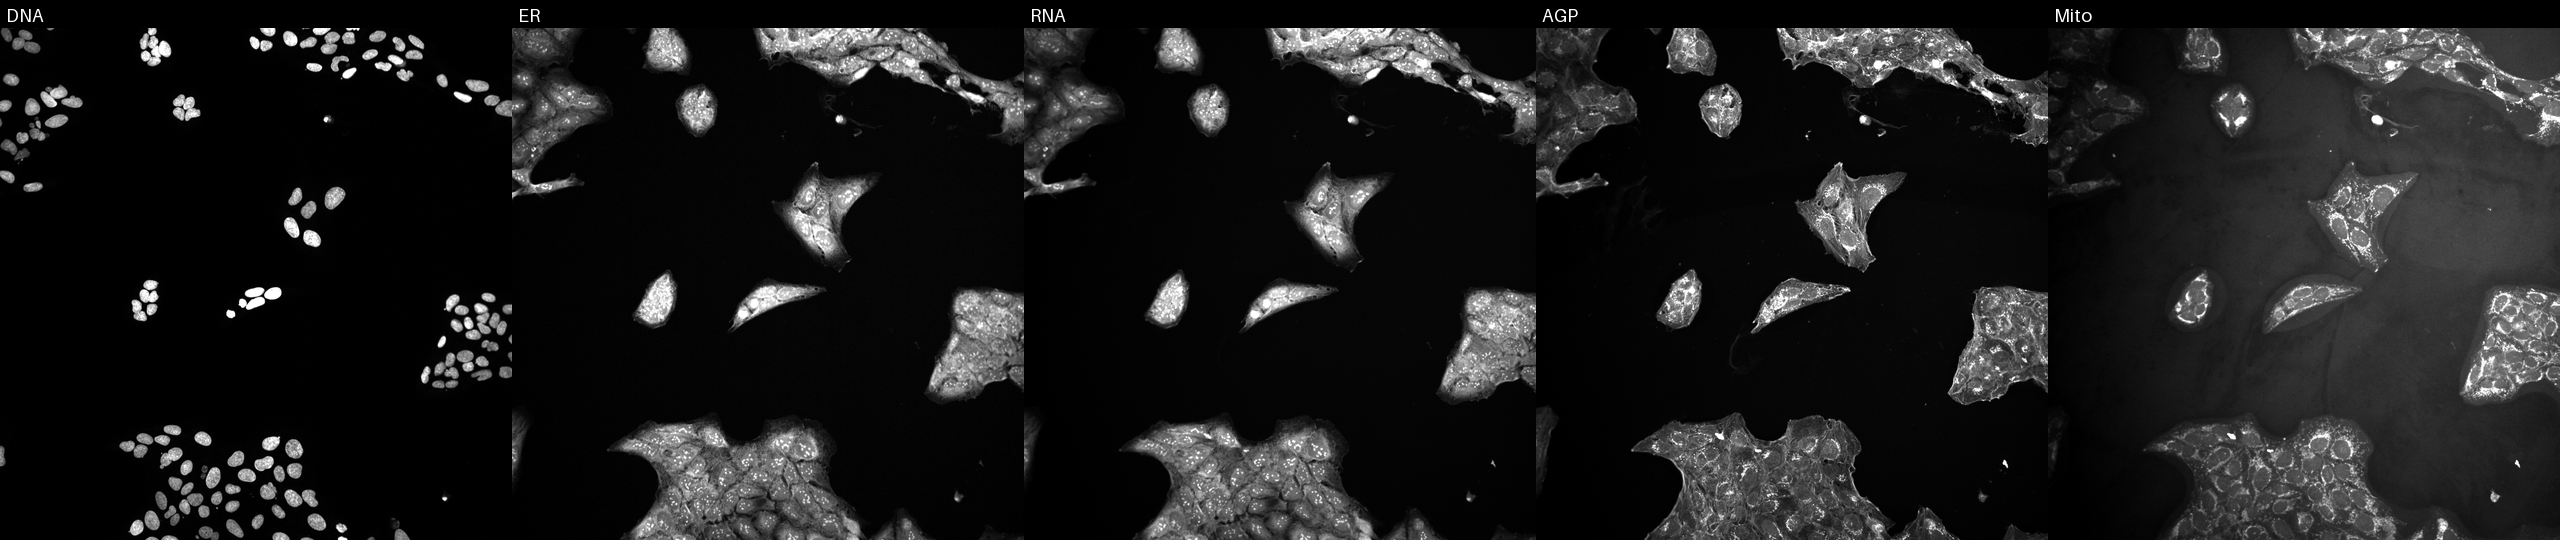
Channels (left→right): DNA (nuclei); ER (endoplasmic reticulum); RNA (nucleoli and cytoplasmic RNA); AGP (actin cytoskeleton, Golgi, and plasma membrane); Mito (mitochondria). U2OS osteosarcoma cells treated with LY2109761 (positive-control compound) (JUMP id JCP2022_035095). Cell Painting assay, JUMP-CP dataset.